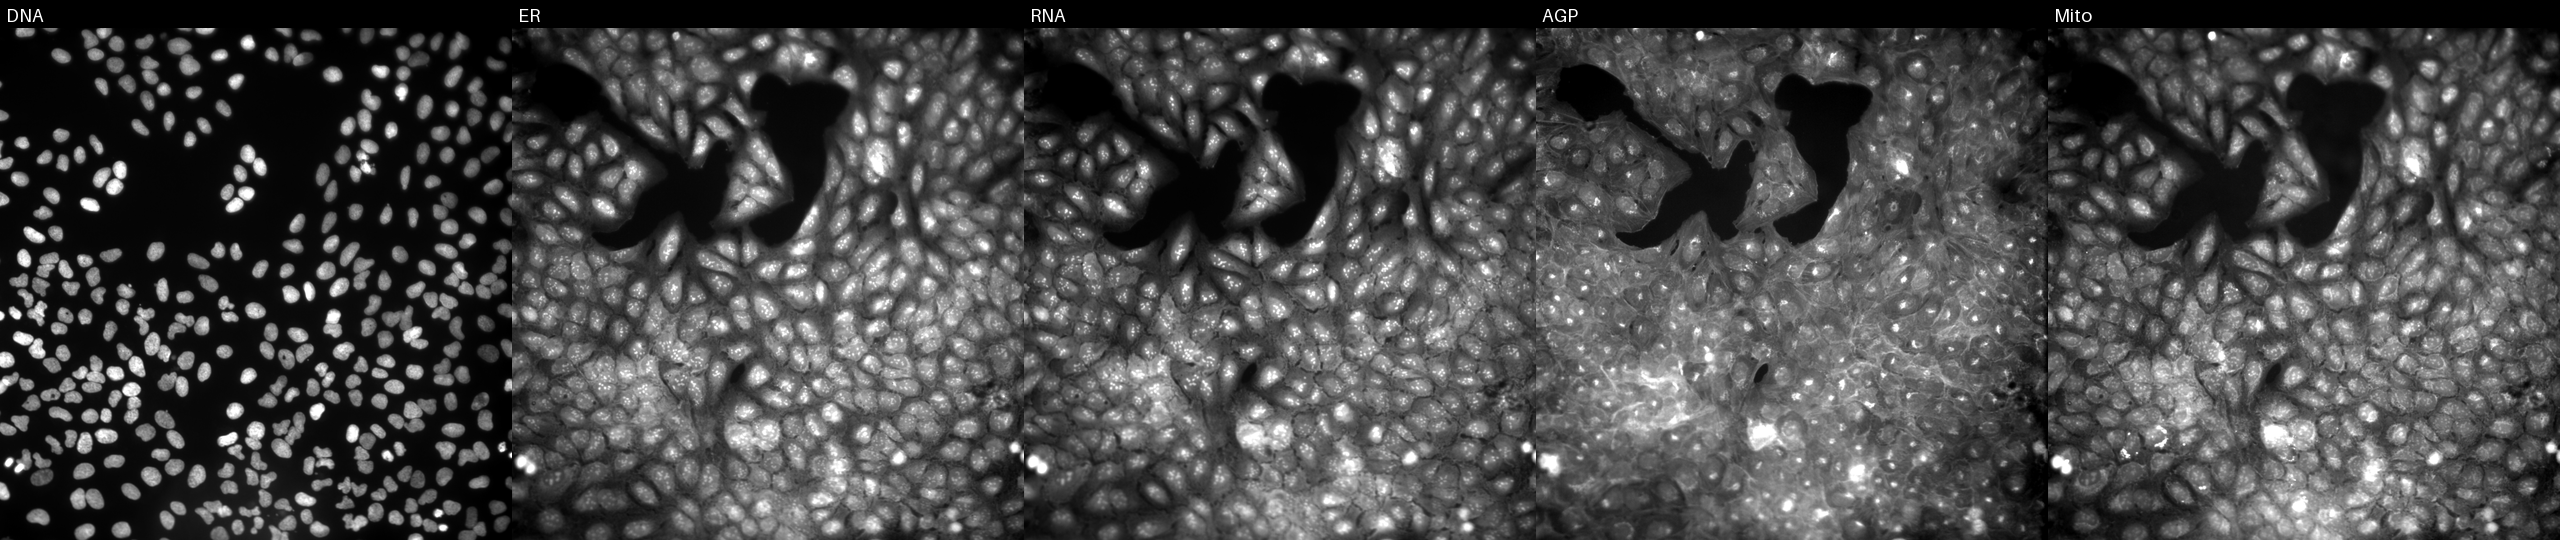
This image strip shows the five Cell Painting channels for a single field of U2OS cells treated with a small-molecule compound (InChIKey LFDJDPCURLFNQR-UHFFFAOYSA-N) [SMILES: CCC(C)N=c1[nH]c2c(c(=O)n(C)c(=O)n2C)n1Cc1cccc(C)c1] (JUMP id JCP2022_049026). From left to right: DNA (nuclei); ER (endoplasmic reticulum); RNA (nucleoli and cytoplasmic RNA); AGP (actin cytoskeleton, Golgi, and plasma membrane); Mito (mitochondria).